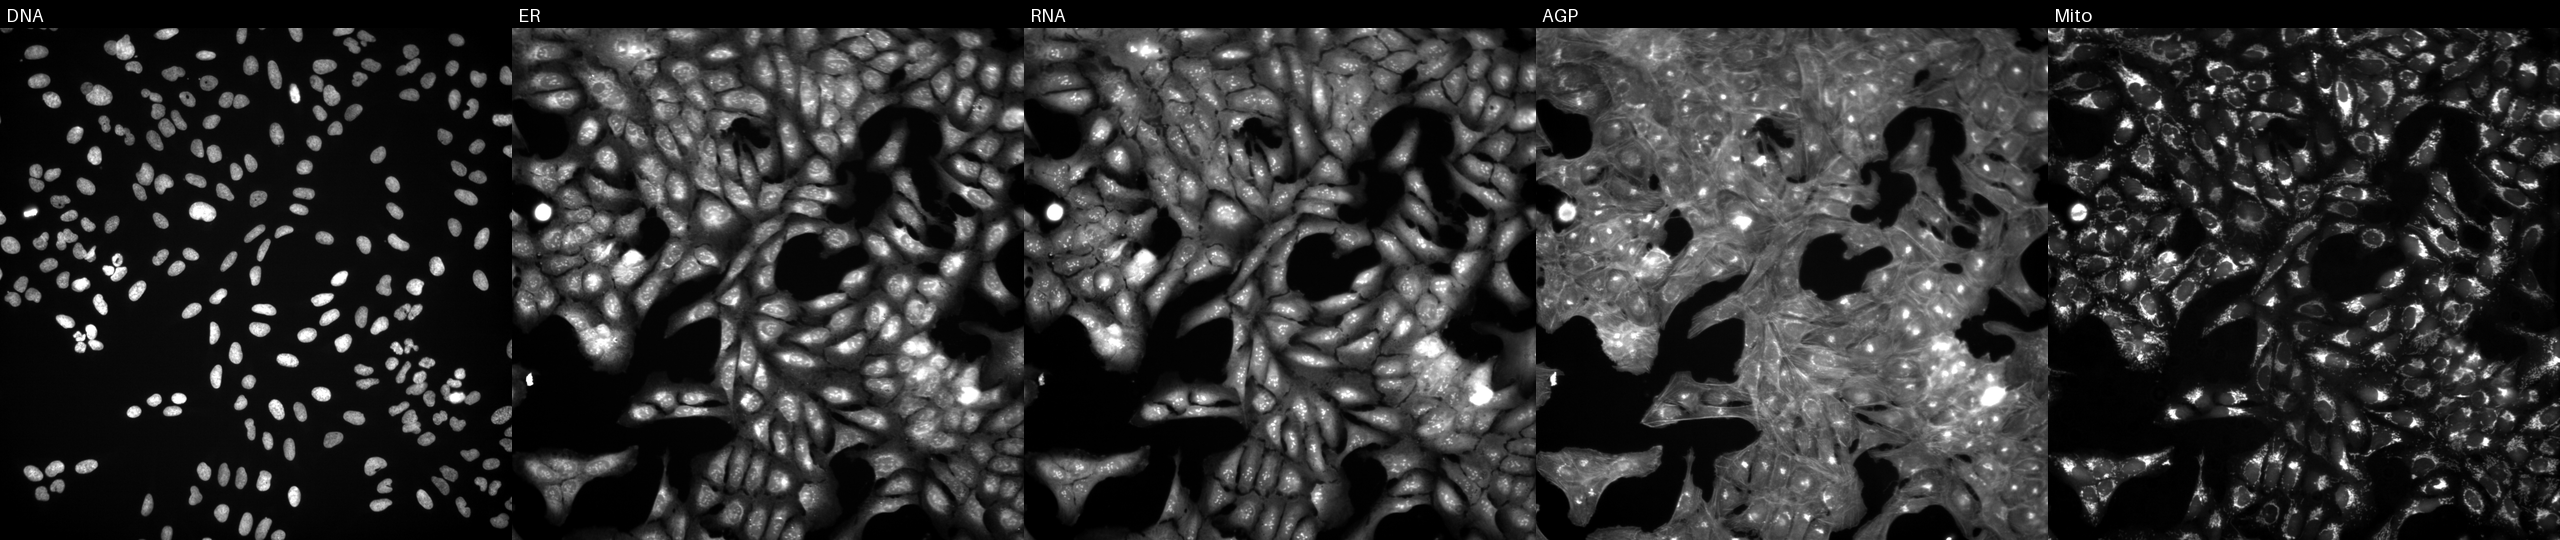
High-content fluorescence microscopy (Cell Painting). Cell line: U2OS. Perturbation: perturbed with a small-molecule compound (InChIKey ALOBUEHUHMBRLE-UHFFFAOYSA-N) [SMILES: CCCCCCCN(CC)CCCC(O)c1ccc(NS(C)(=O)=O)cc1] (JUMP id JCP2022_002206). From left to right: DNA, ER, RNA, AGP, and Mito.